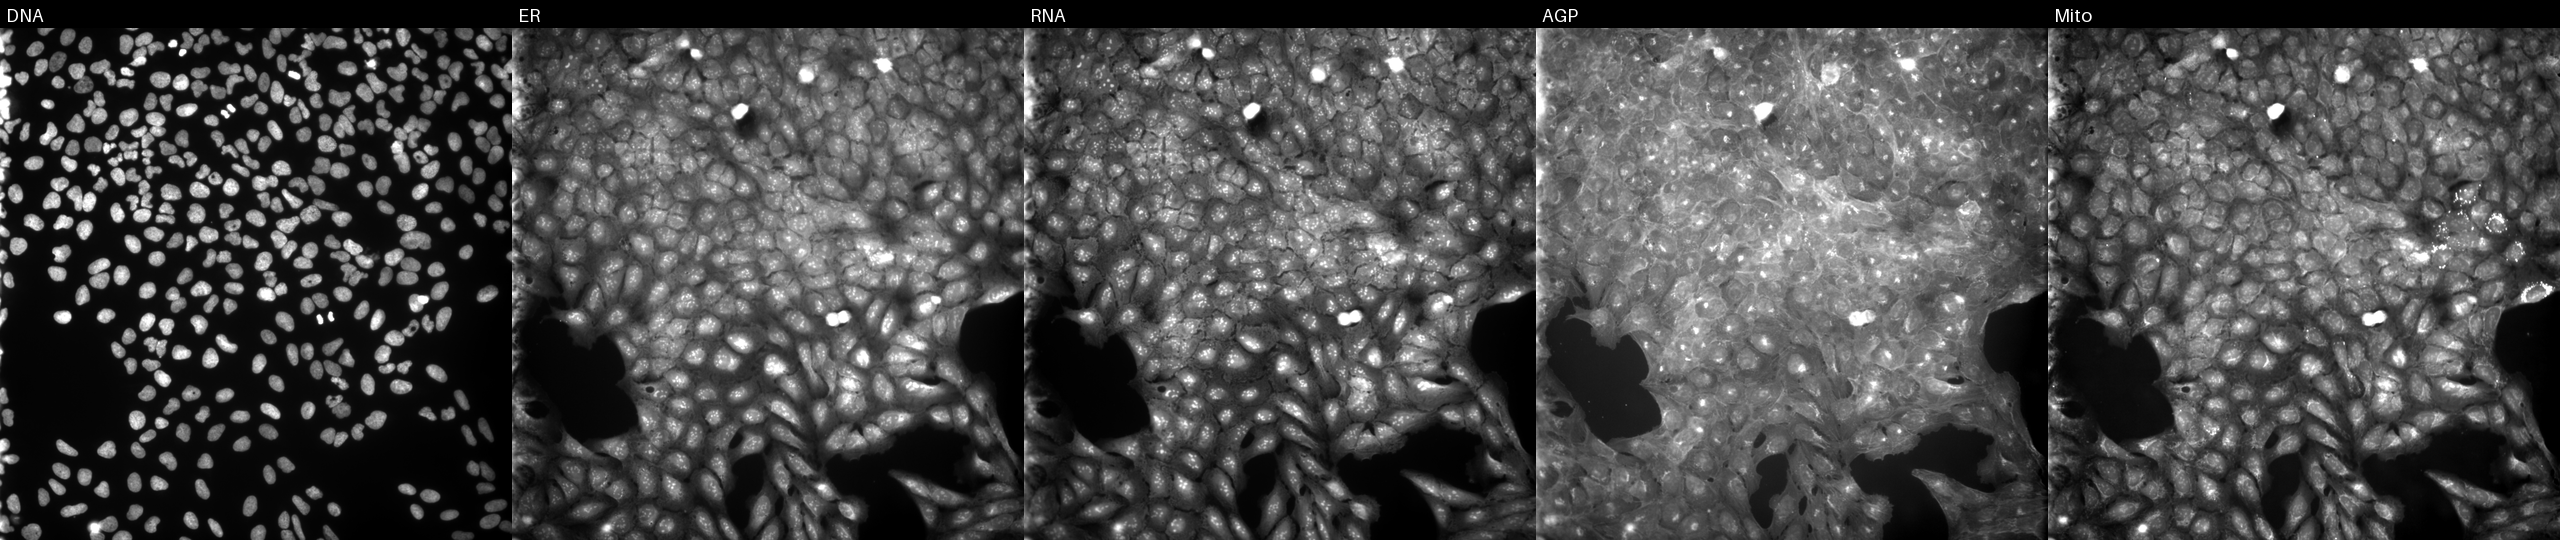
Five-channel Cell Painting image of U2OS cells treated with a small-molecule compound [SMILES: Cc1onc(-c2ccccc2)c1C(=O)N1CCN(Cc2ccccc2)CC1]. Panels show, left to right, DNA (nuclei); ER (endoplasmic reticulum); RNA (nucleoli and cytoplasmic RNA); AGP (actin cytoskeleton, Golgi, and plasma membrane); Mito (mitochondria). Source 9, plate GR00003382, well G21.